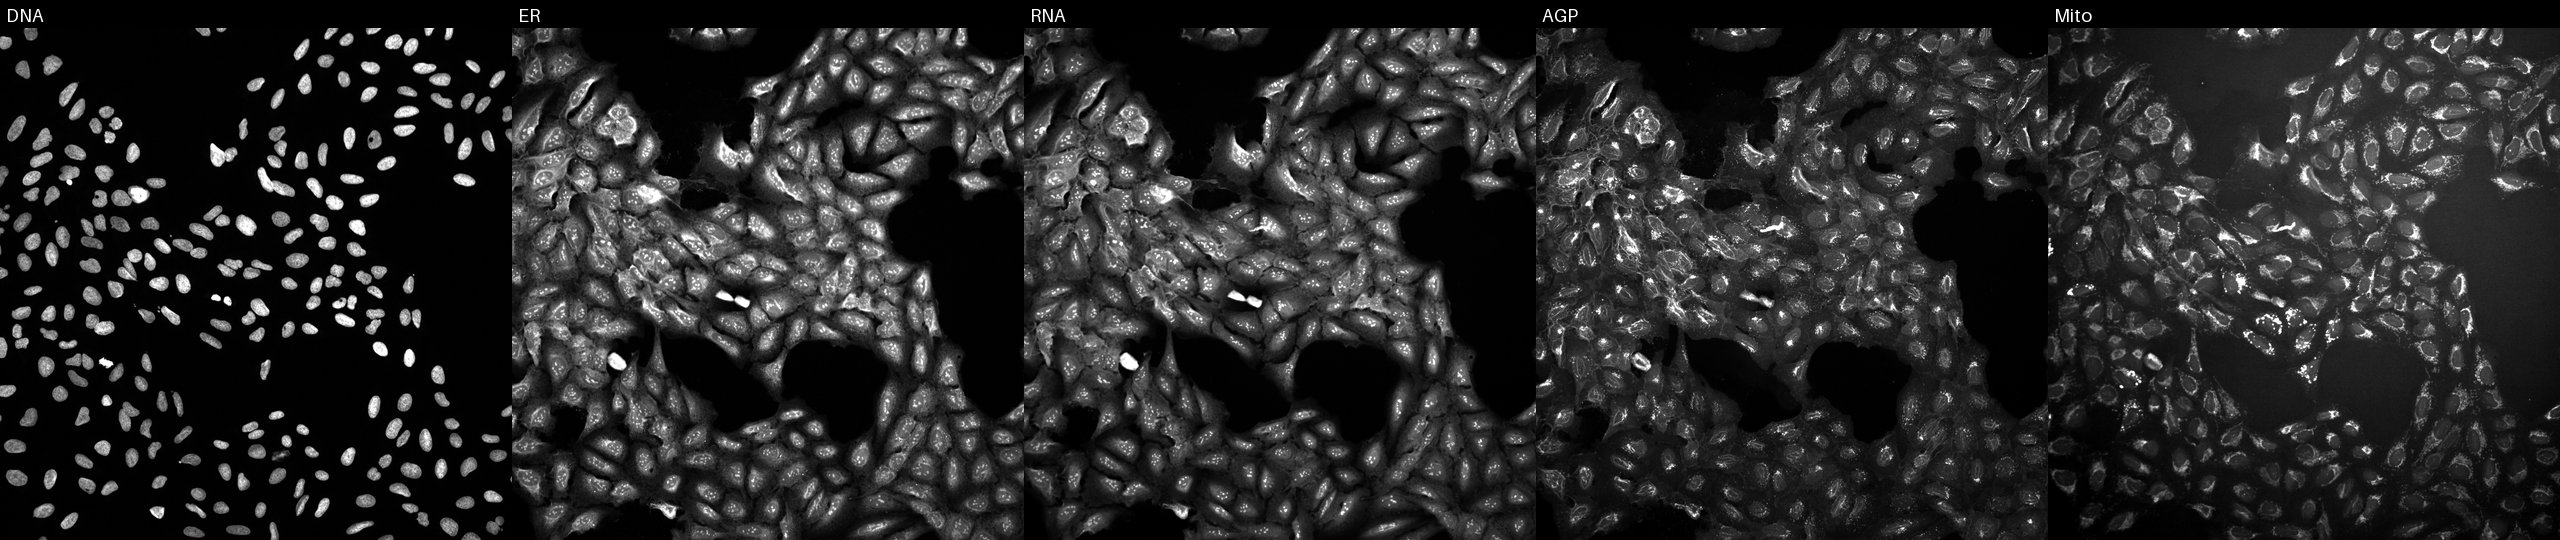
High-content fluorescence microscopy (Cell Painting). Cell line: U2OS. Perturbation: exposed to a small-molecule compound (InChIKey LMEKQMALGUDUQG-UHFFFAOYSA-N) [SMILES: Cn1cnc([N+](=O)[O-])c1Sc1ncnc2[nH]cnc12] (JUMP id JCP2022_050338). The five panels, left to right, show DNA, ER, RNA, AGP, and Mito. Source 10, plate Dest210803-153958, well I08.